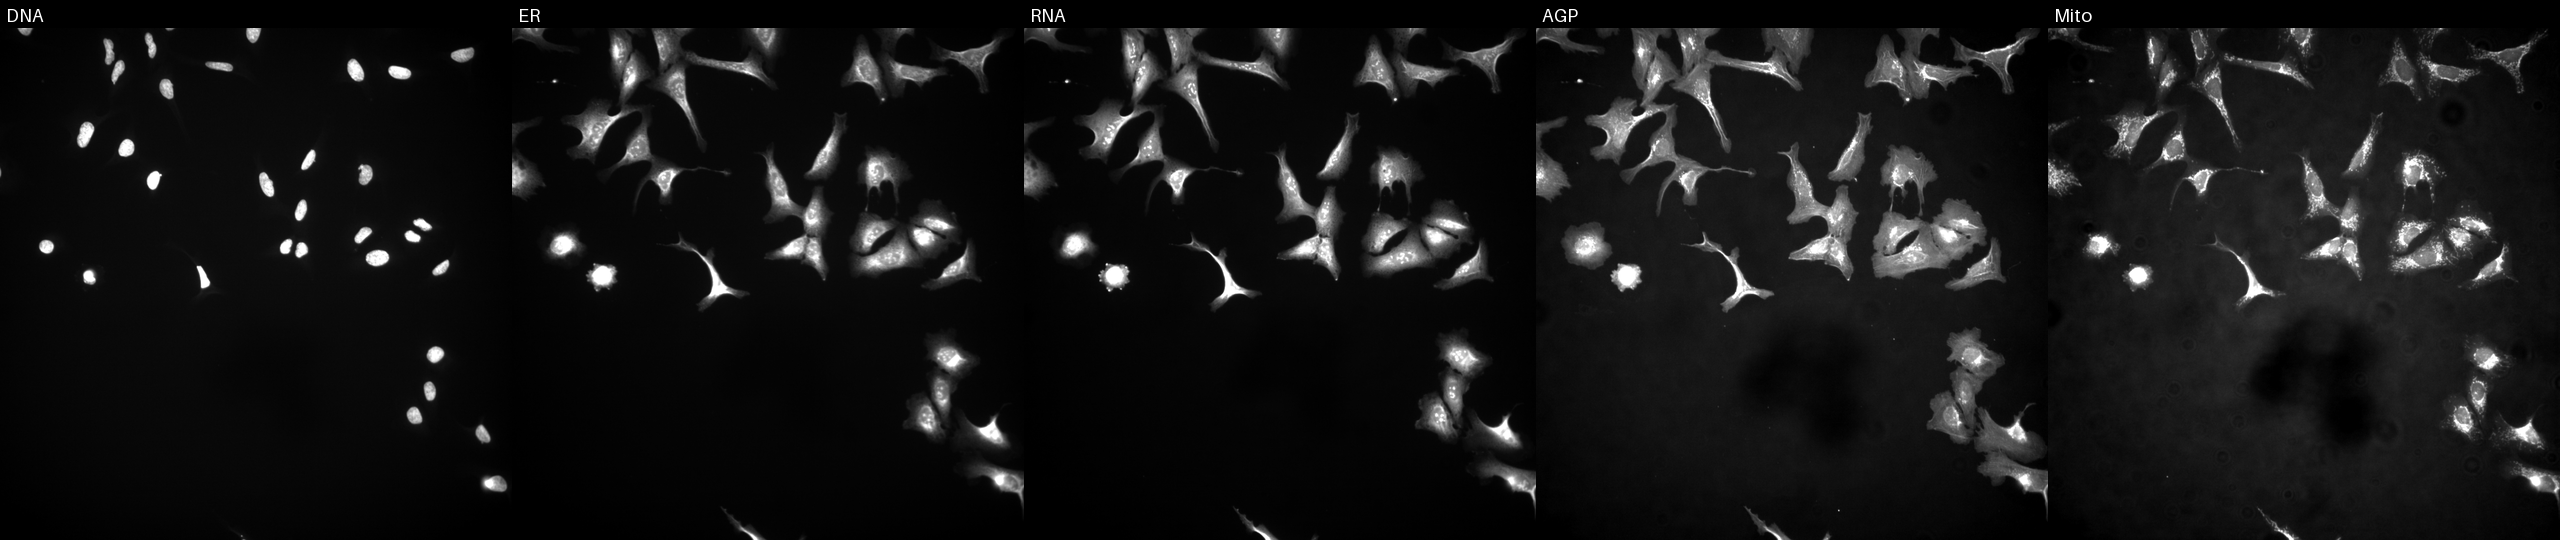
High-content fluorescence microscopy (Cell Painting). Cell line: U2OS. Perturbation: with CD3D overexpressed (ORF) (JUMP id JCP2022_900223). From left to right: DNA (nuclei); ER (endoplasmic reticulum); RNA (nucleoli and cytoplasmic RNA); AGP (actin cytoskeleton, Golgi, and plasma membrane); Mito (mitochondria). Source 4, plate BR00124790, well N16.